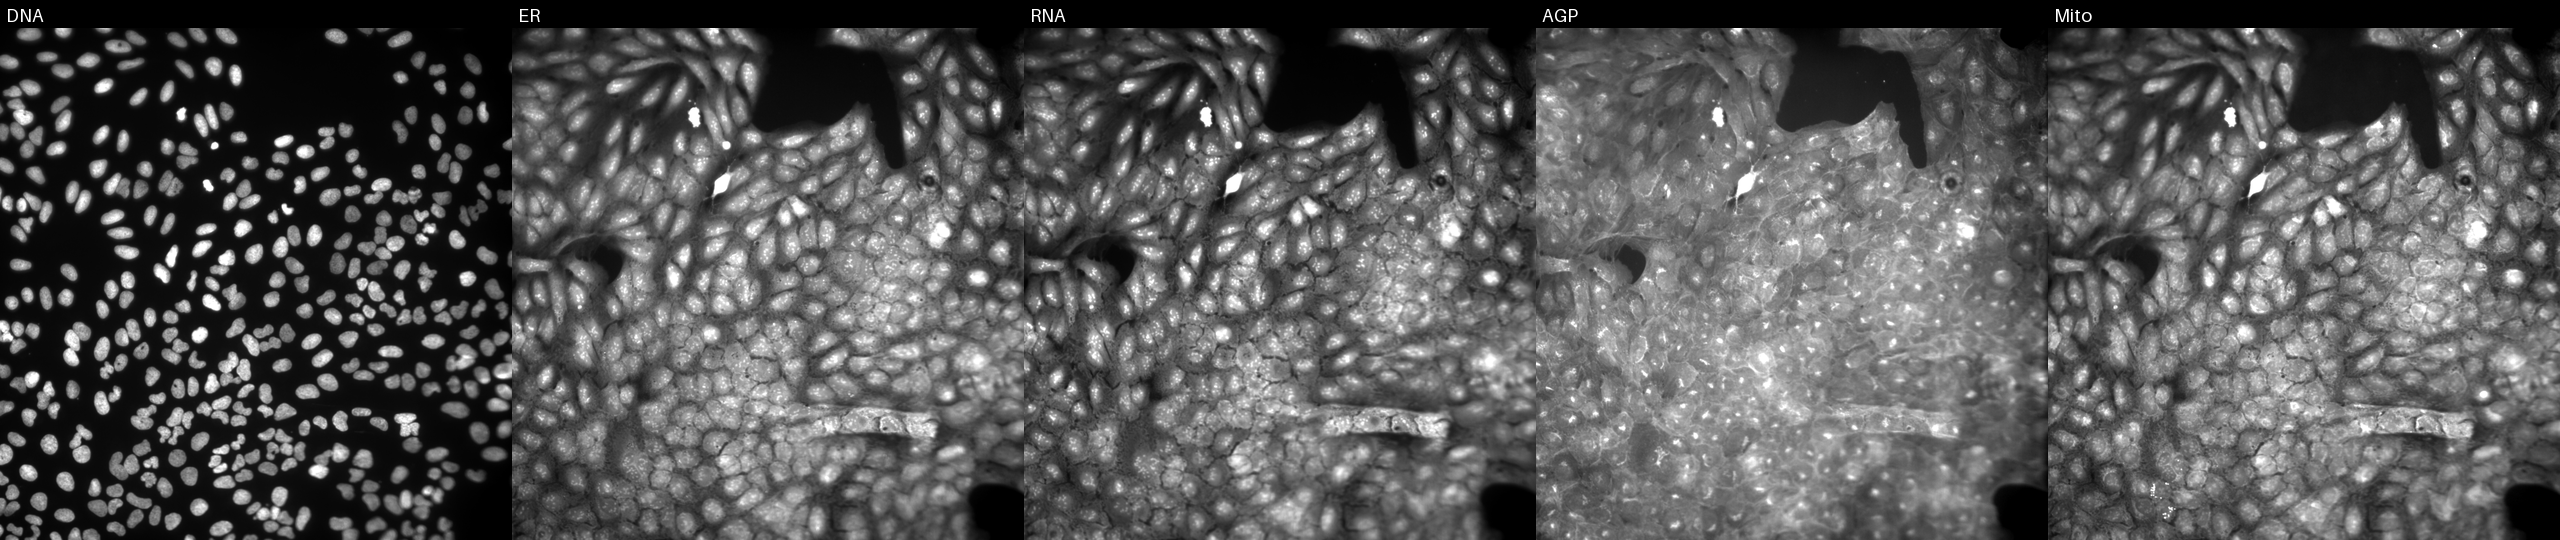
Five-channel Cell Painting image of U2OS cells perturbed with a small-molecule compound (InChIKey ZGIPIAISSLMZDY-UHFFFAOYSA-N). Panels show, left to right, Hoechst 33342, concanavalin A, SYTO 14, phalloidin and WGA, MitoTracker. Source 9, plate GR00003381, well AE42.